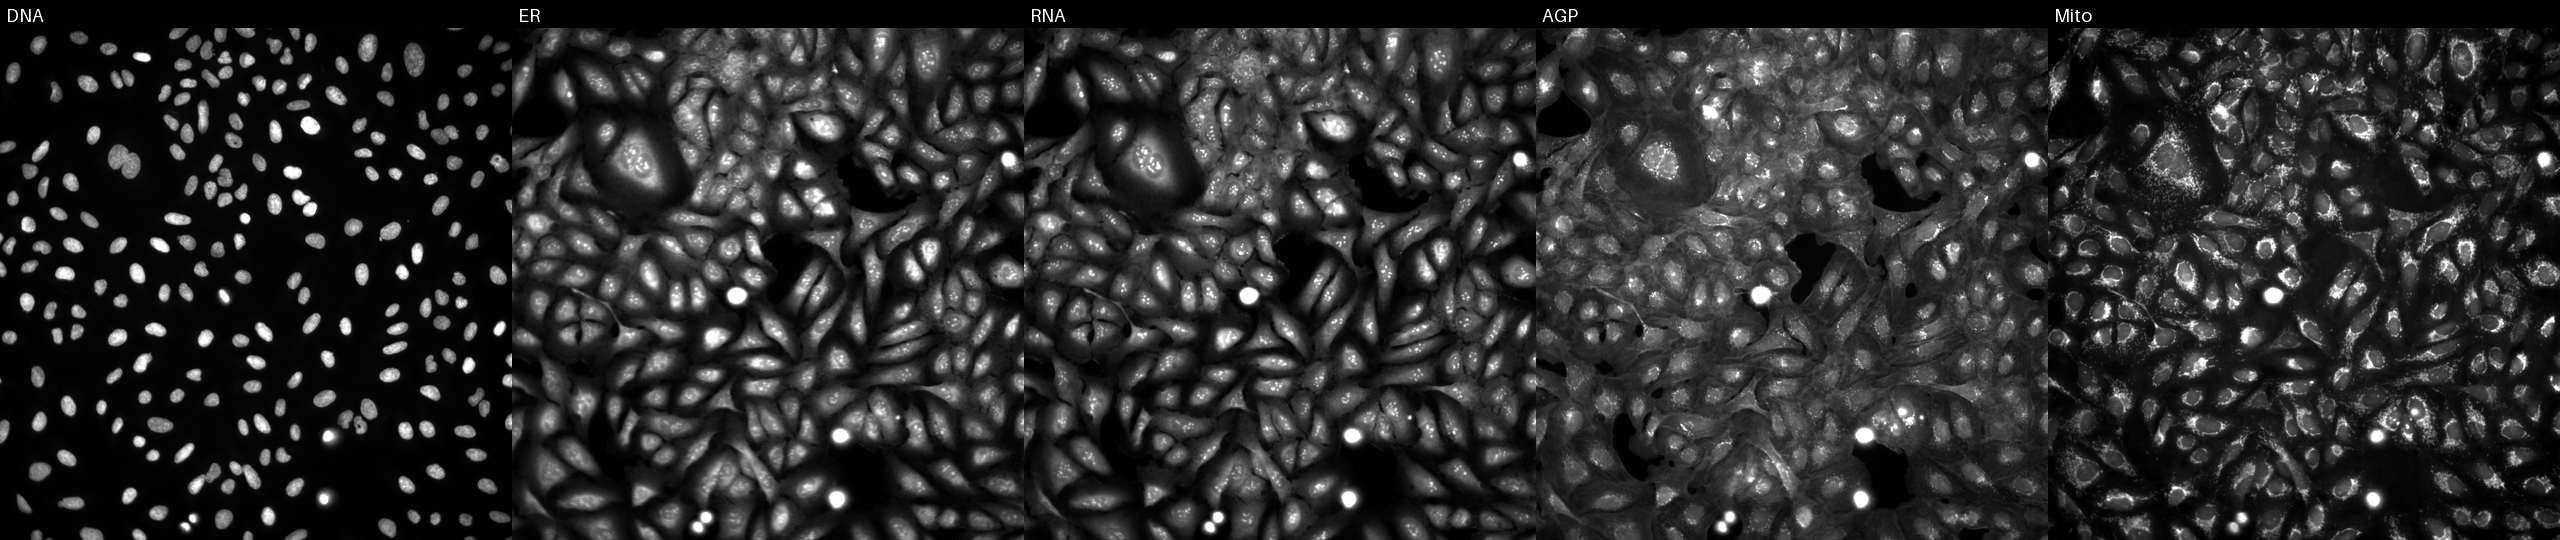
Five-channel Cell Painting image of U2OS cells in an empty control well (no perturbation) (JUMP id JCP2022_999999). From left to right: DNA, ER, RNA, AGP, and Mito.